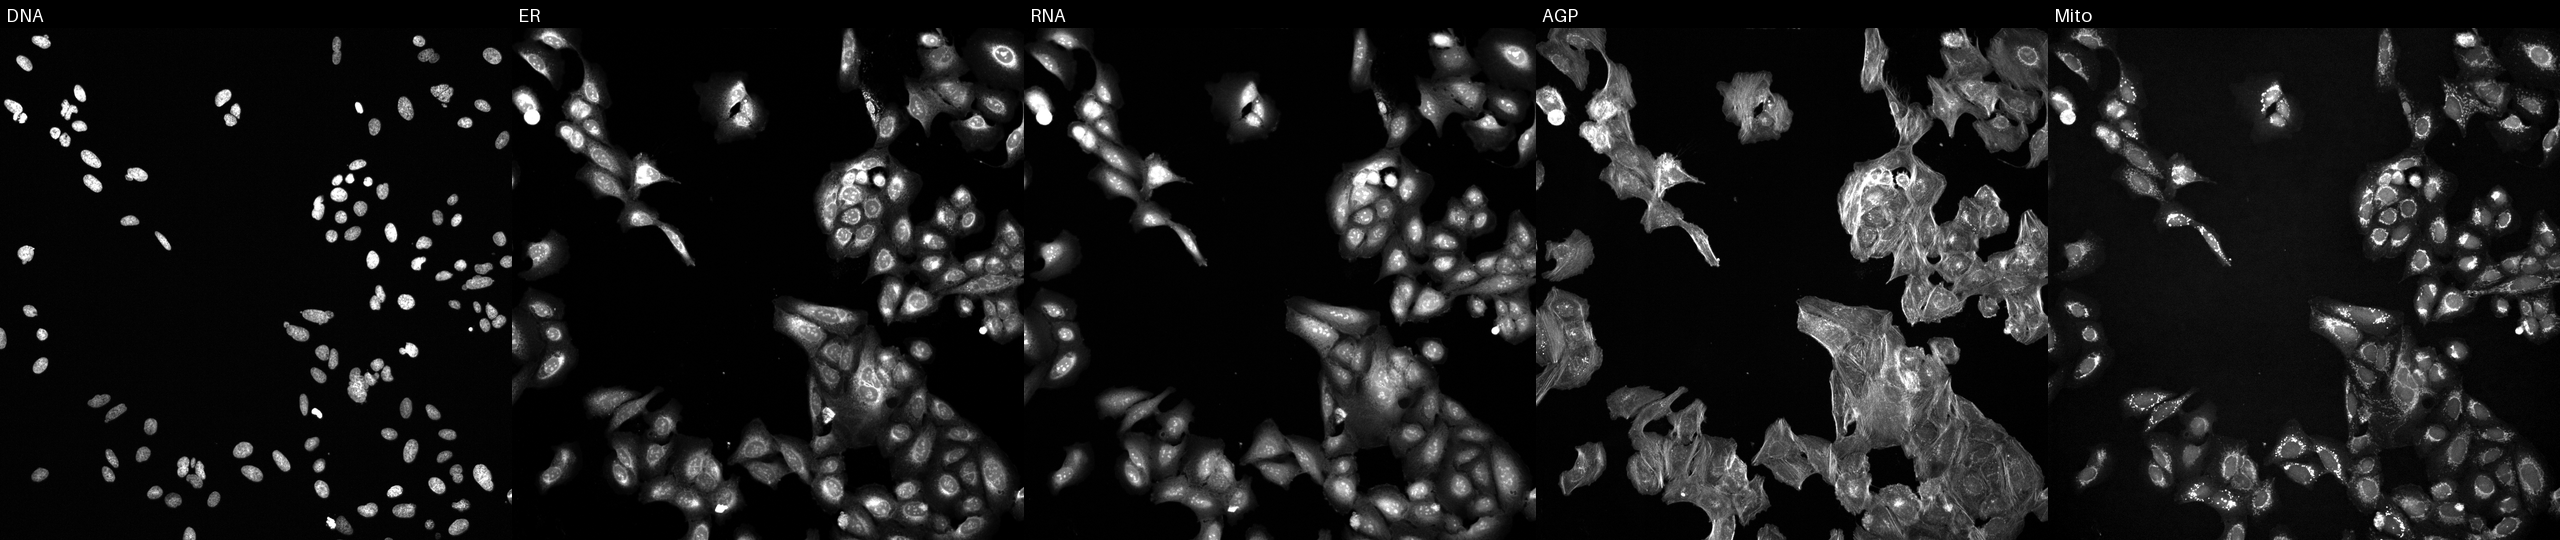
JUMP Cell Painting — COMPOUND plate. U2OS cells treated with a small-molecule compound (InChIKey WROQEZMKZGINFQ-UHFFFAOYSA-N). From left to right: DNA (nuclei); ER (endoplasmic reticulum); RNA (nucleoli and cytoplasmic RNA); AGP (actin cytoskeleton, Golgi, and plasma membrane); Mito (mitochondria). Source 6, plate 110000293082, well M13.